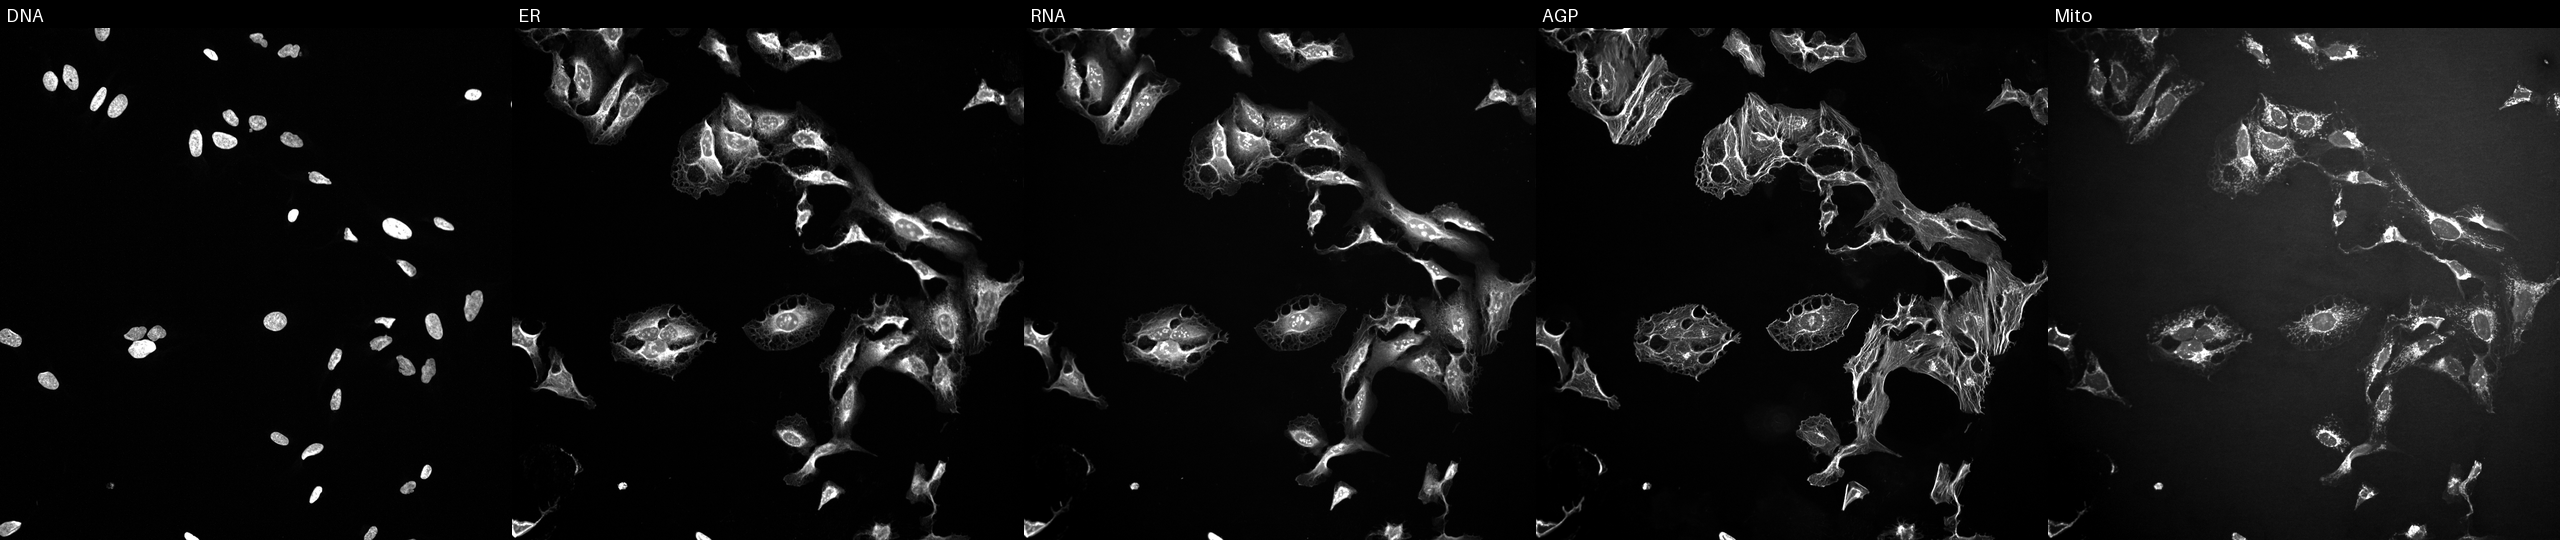
Five-channel Cell Painting image of U2OS cells perturbed with a small-molecule compound. The five panels, left to right, show DNA, ER, RNA, AGP, and Mito. Source 10, plate Dest210727-153003, well D16.